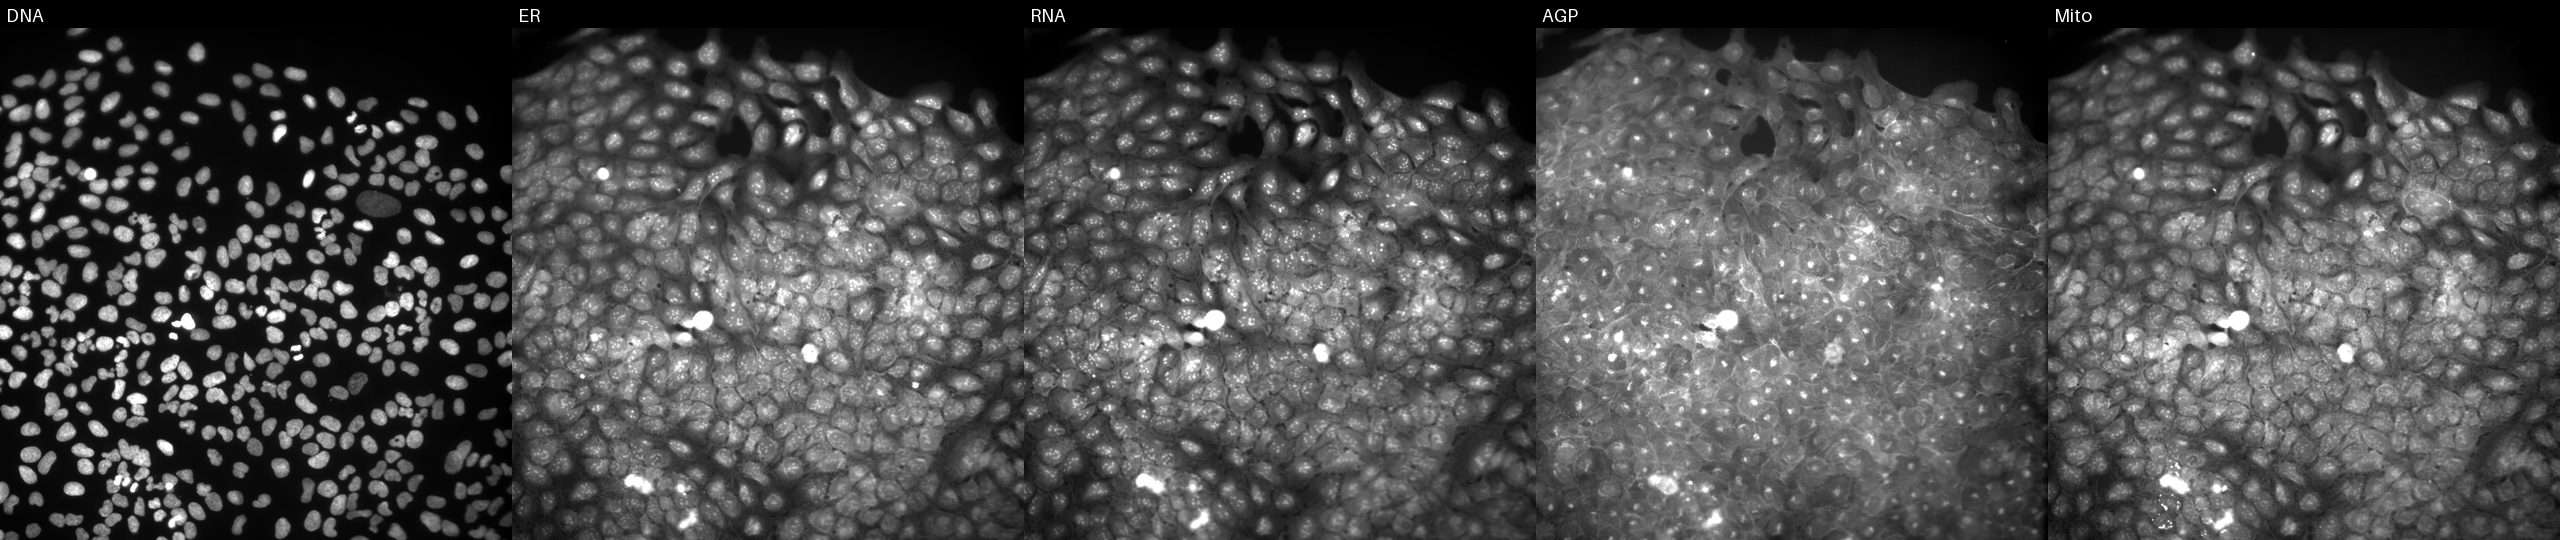
Five-channel Cell Painting image of U2OS cells treated with a small-molecule compound (JUMP id JCP2022_037059). The five panels, left to right, show DNA, ER, RNA, AGP, and Mito.